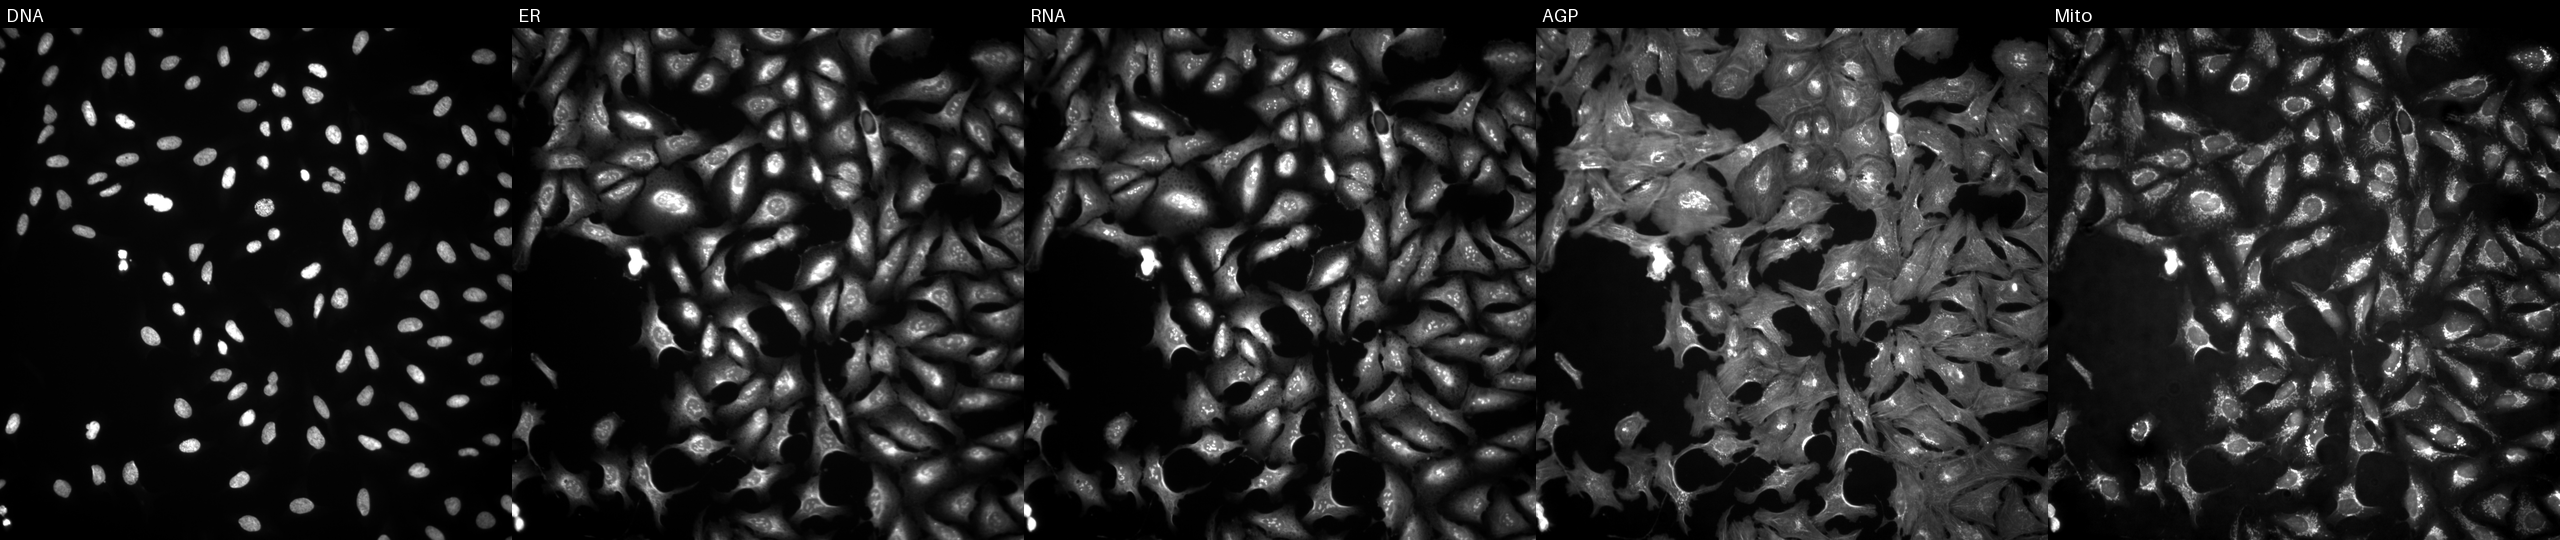
This image strip shows the five Cell Painting channels for a single field of U2OS cells overexpressing PPP1R14A via ORF transduction (JUMP id JCP2022_904329). Panels show, left to right, DNA, ER, RNA, AGP, and Mito.